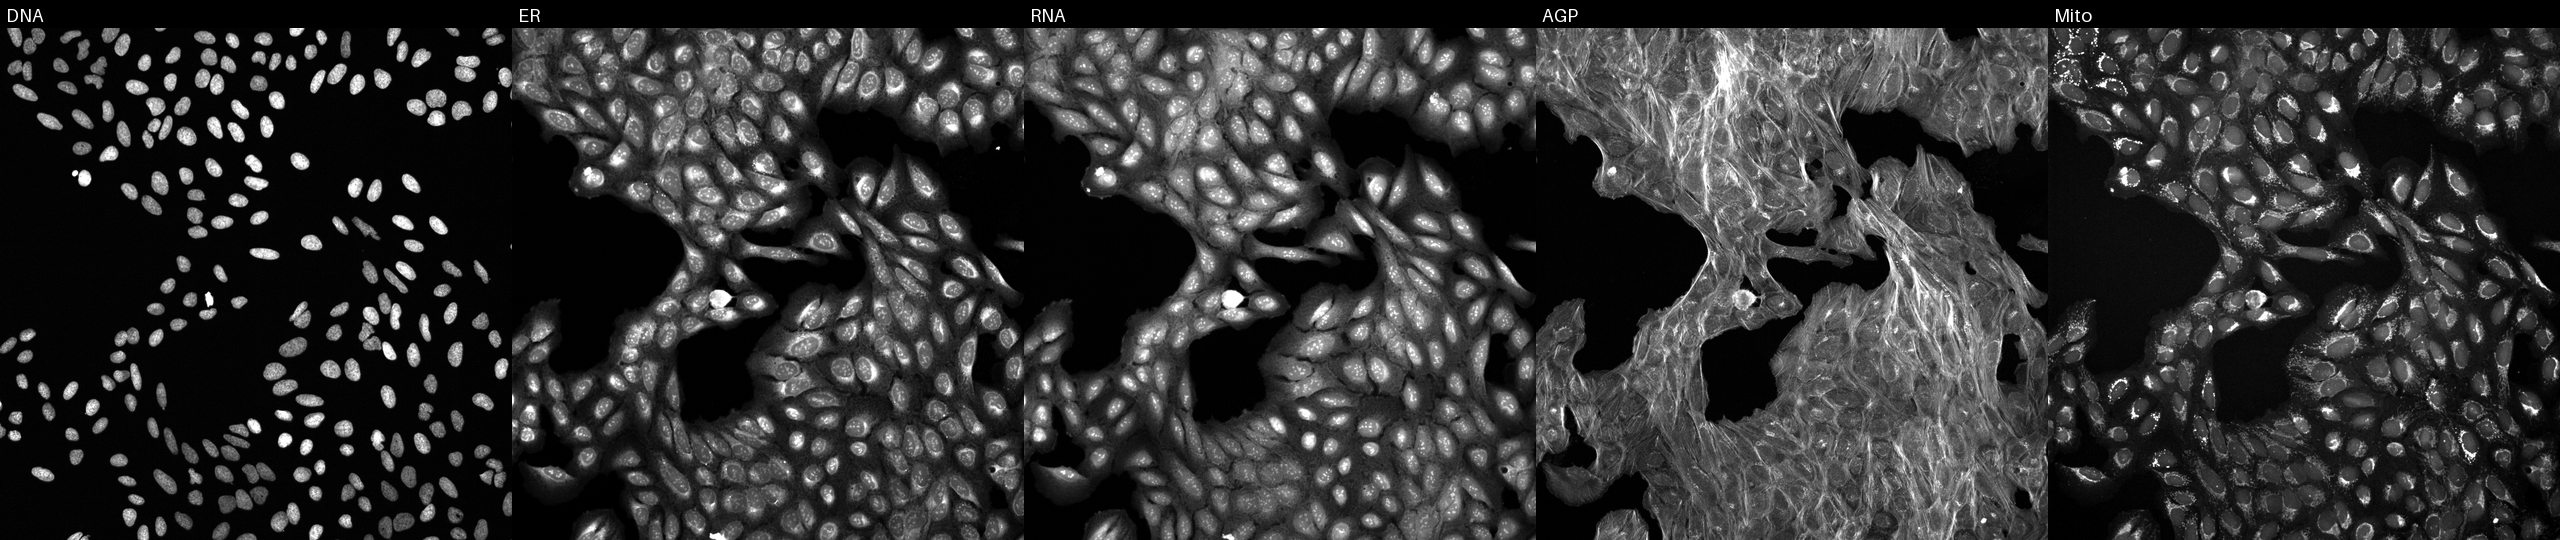
This image strip shows the five Cell Painting channels for a single field of U2OS cells exposed to a small-molecule compound [SMILES: O=C(c1cc(-c2ccccc2)n2nc(-c3ccccc3)cc2n1)N1CCOCC1] (JUMP id JCP2022_024638). The five panels, left to right, show Hoechst 33342, concanavalin A, SYTO 14, phalloidin and WGA, MitoTracker.